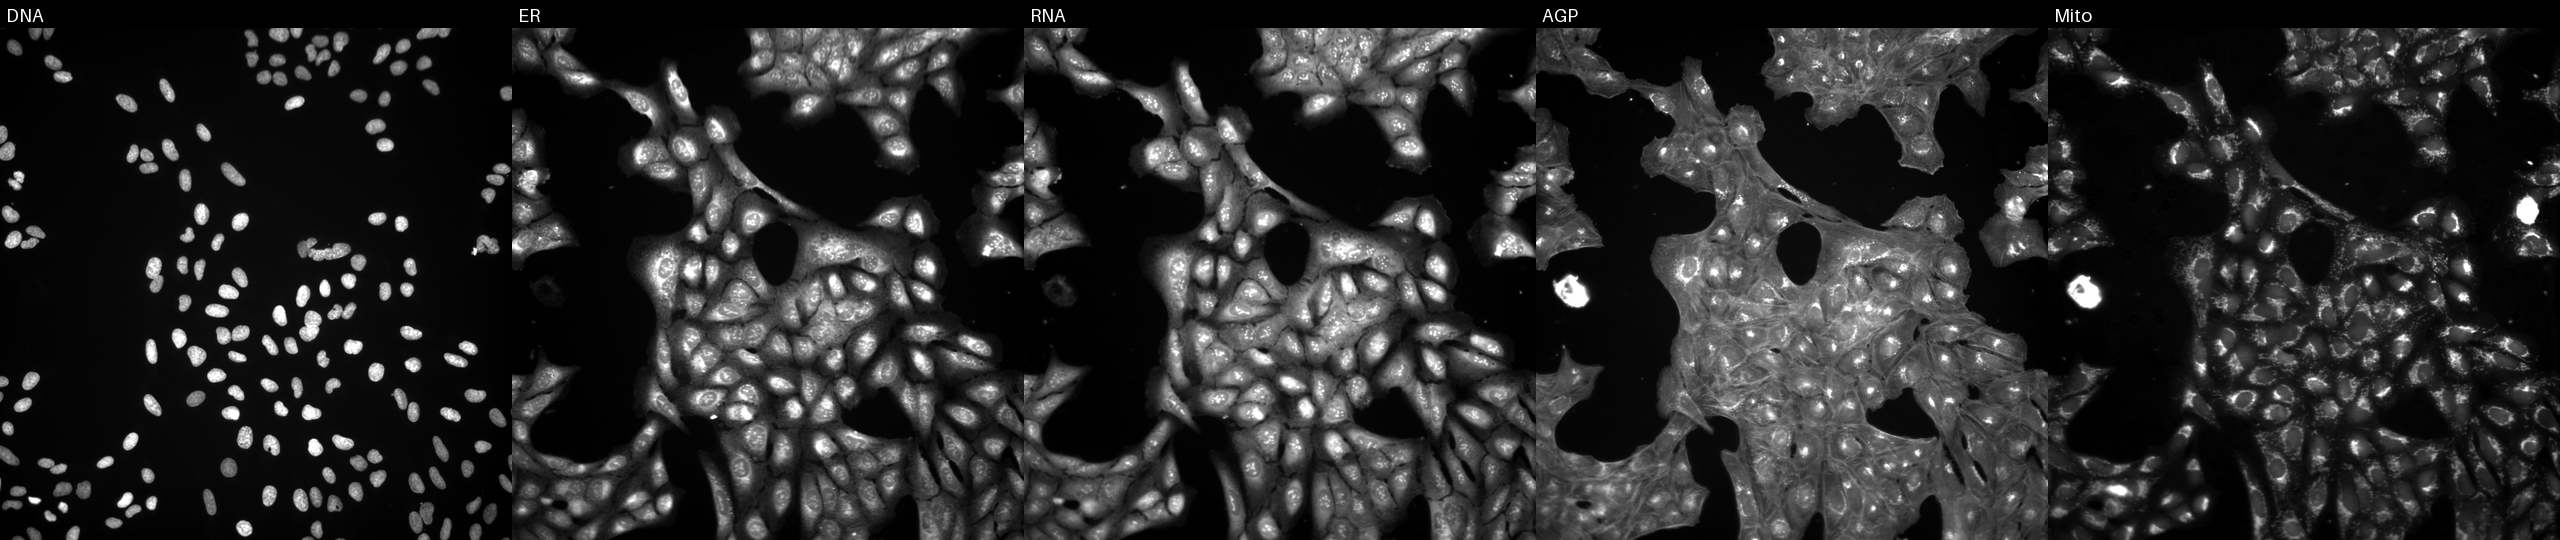
Channels (left→right): DNA, ER, RNA, AGP, and Mito. U2OS osteosarcoma cells perturbed with a small-molecule compound [SMILES: NNC(=O)CSc1nc2scc(-c3ccccc3)c2c(=O)n1-c1ccccc1] (JUMP id JCP2022_099471). Cell Painting assay, JUMP-CP dataset. Source 3, plate JCPQC052, well A17.